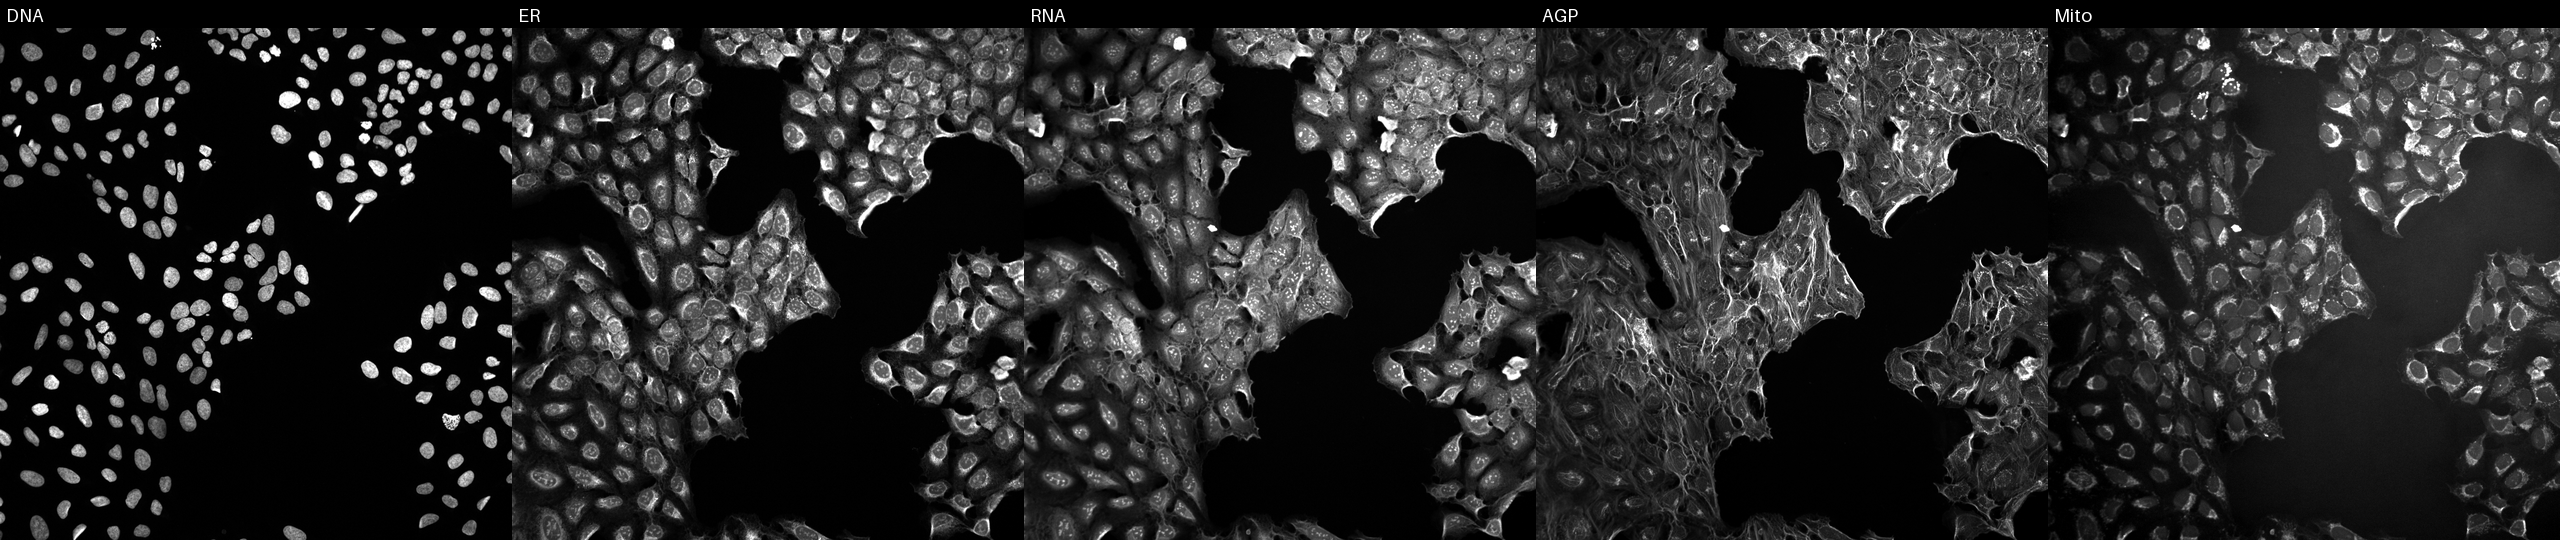
U2OS cells, Cell Painting assay, untreated (empty-well control). The five panels, left to right, show Hoechst 33342, concanavalin A, SYTO 14, phalloidin and WGA, MitoTracker. Each panel is percentile-stretched 16-bit fluorescence.